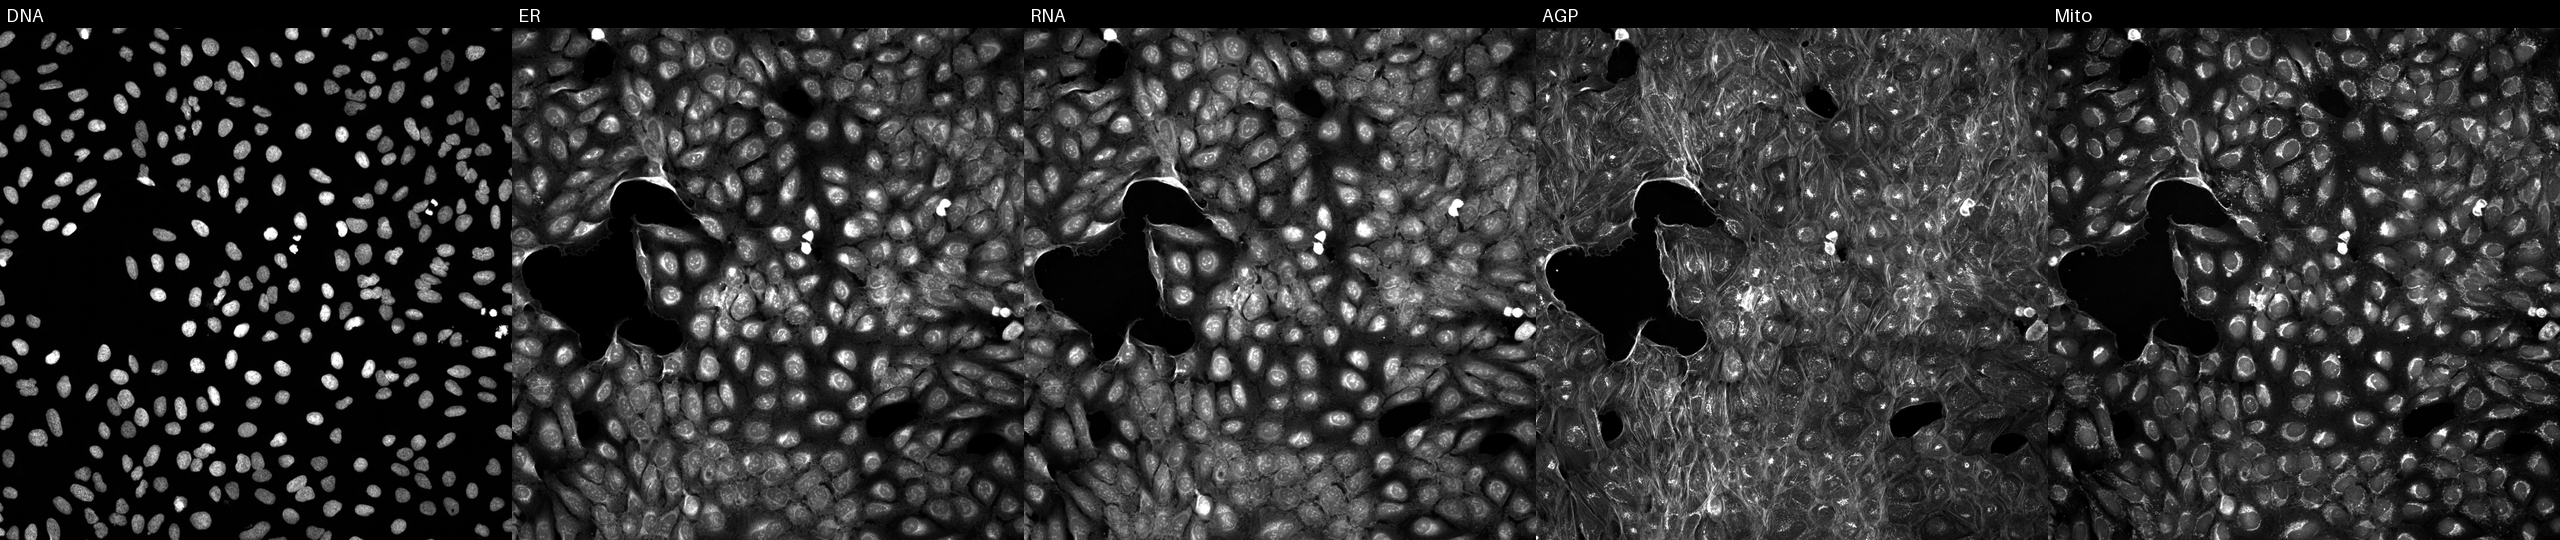
JUMP Cell Painting — TARGET2 plate. U2OS cells exposed to DMSO alone as a negative control. Panels show, left to right, DNA, ER, RNA, AGP, and Mito.